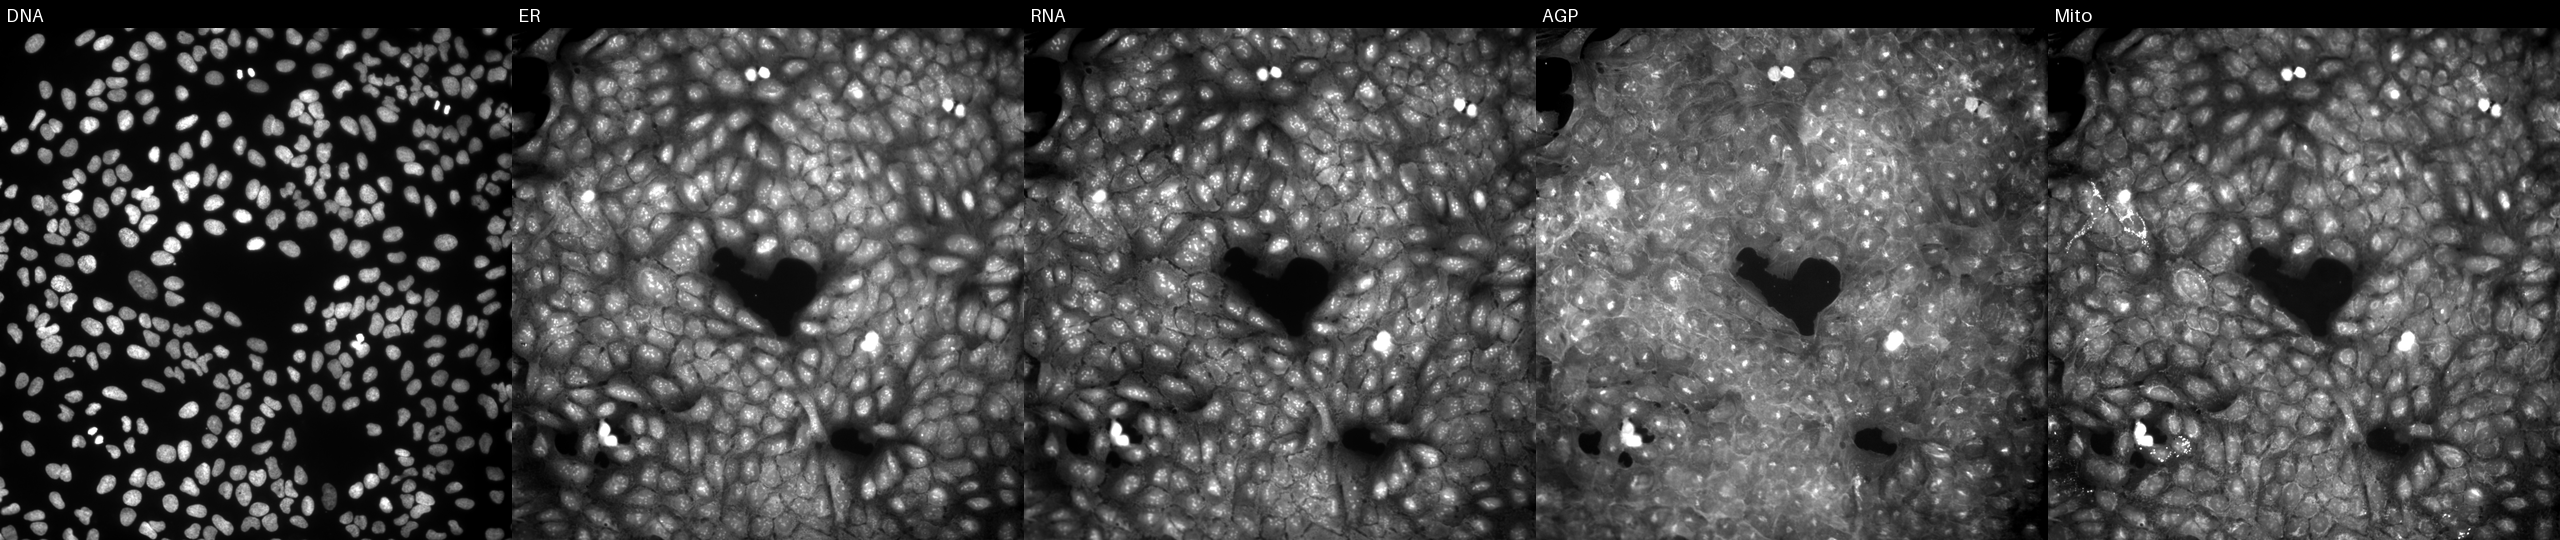
Five-channel Cell Painting image of U2OS cells treated with a small-molecule compound (InChIKey GSSAXVCDAPTSKY-UHFFFAOYSA-N) (JUMP id JCP2022_027529). Channels (left→right): Hoechst 33342, concanavalin A, SYTO 14, phalloidin and WGA, MitoTracker.